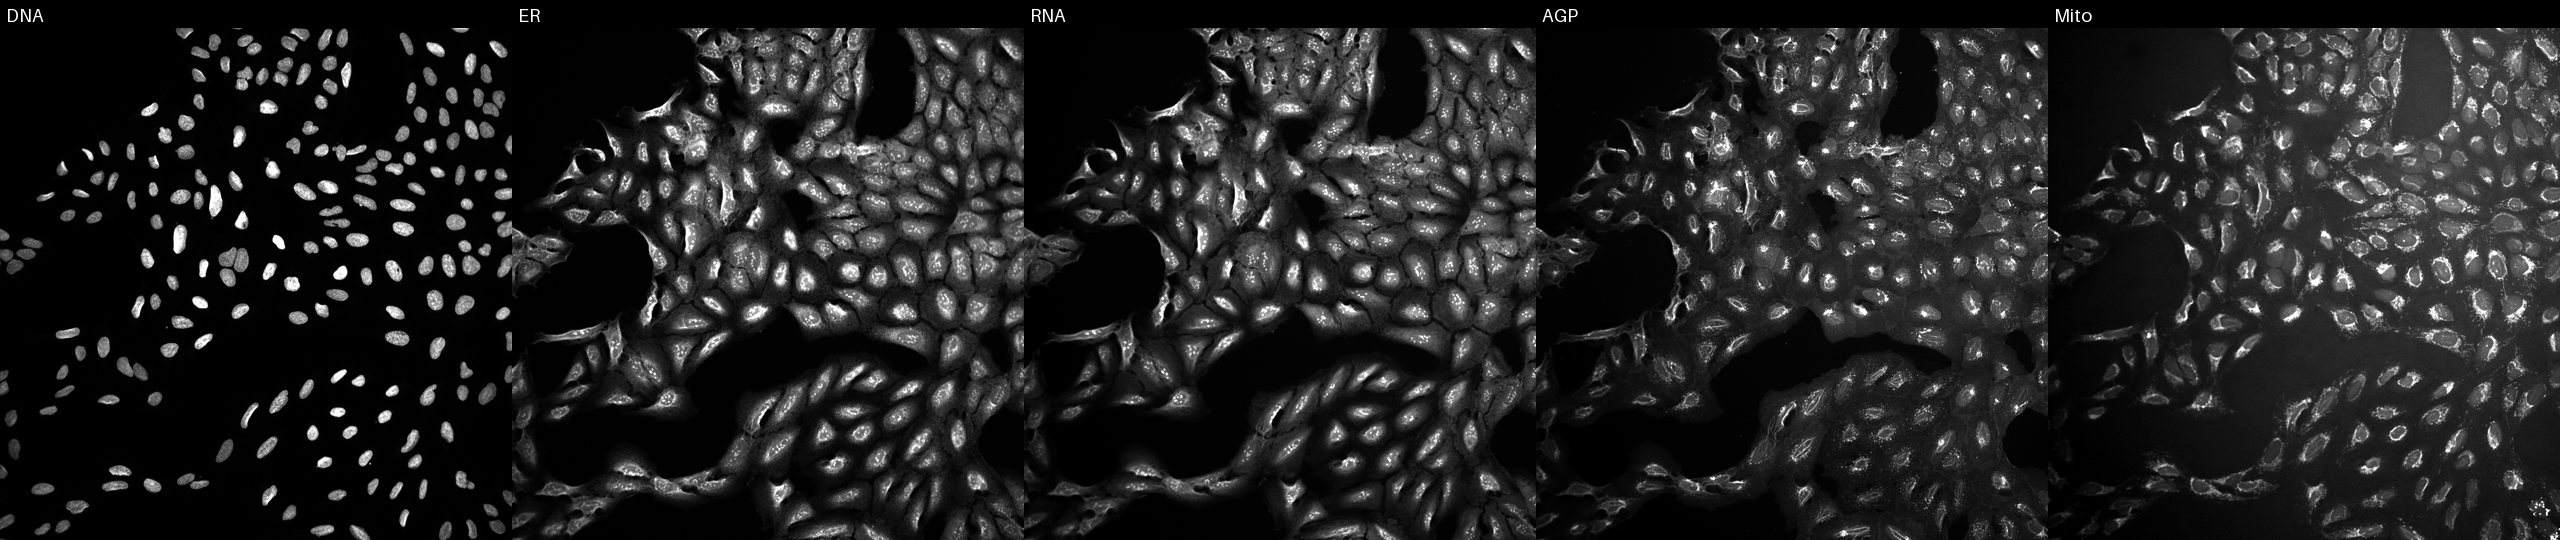
U2OS cells, Cell Painting assay, treated with DMSO vehicle only (negative control) (JUMP id JCP2022_033924). Panels show, left to right, DNA (nuclei); ER (endoplasmic reticulum); RNA (nucleoli and cytoplasmic RNA); AGP (actin cytoskeleton, Golgi, and plasma membrane); Mito (mitochondria). Each panel is percentile-stretched 16-bit fluorescence.